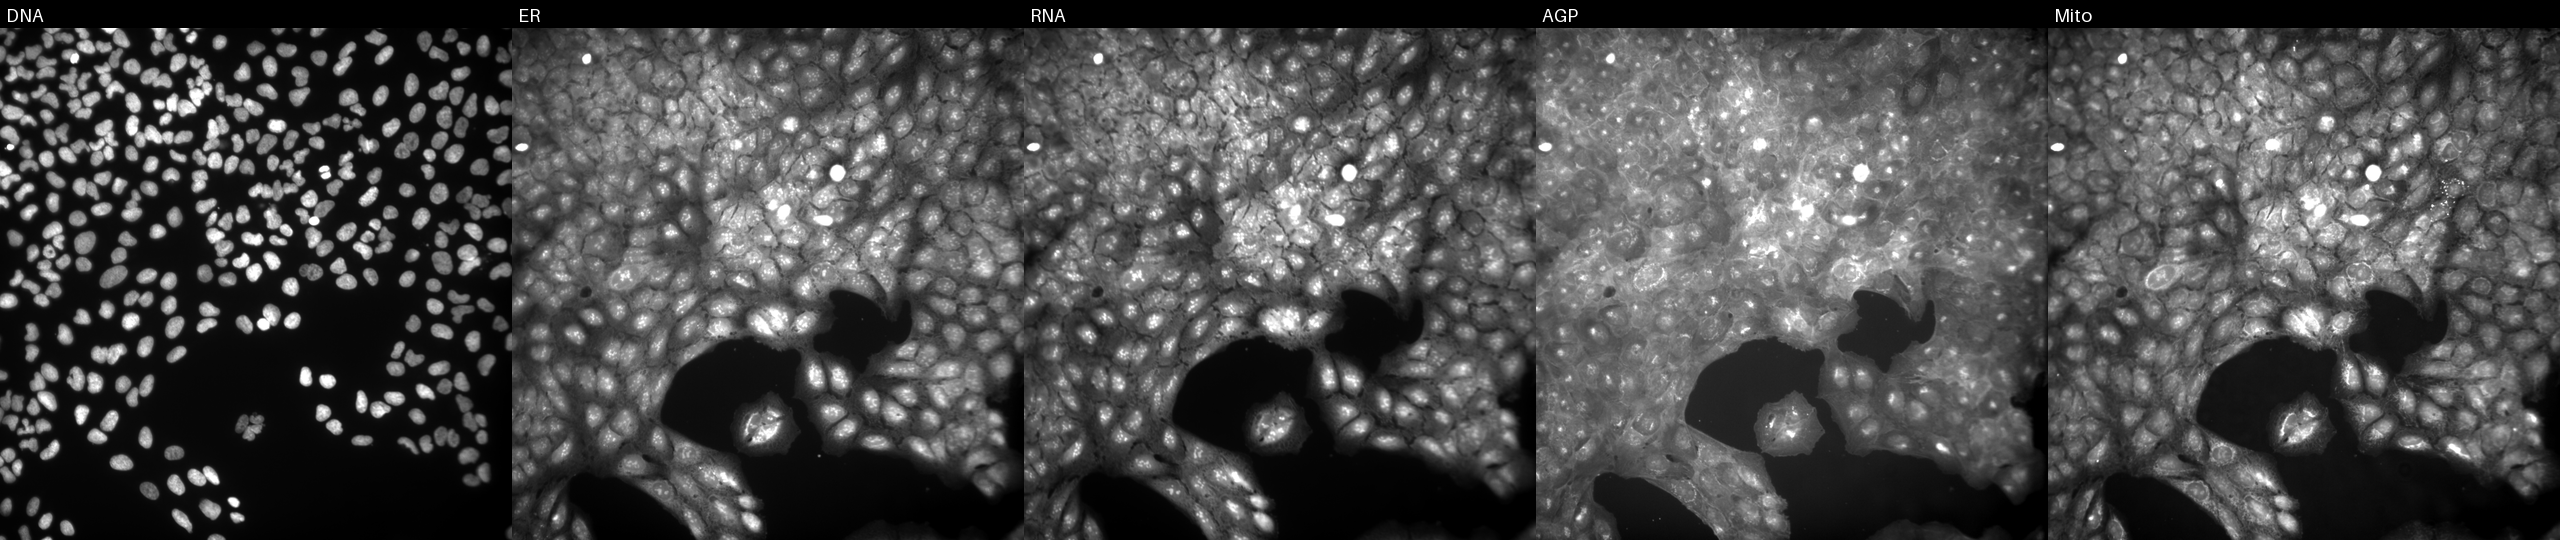
High-content fluorescence microscopy (Cell Painting). Cell line: U2OS. Perturbation: perturbed with a small-molecule compound. The five panels, left to right, show DNA (nuclei); ER (endoplasmic reticulum); RNA (nucleoli and cytoplasmic RNA); AGP (actin cytoskeleton, Golgi, and plasma membrane); Mito (mitochondria).